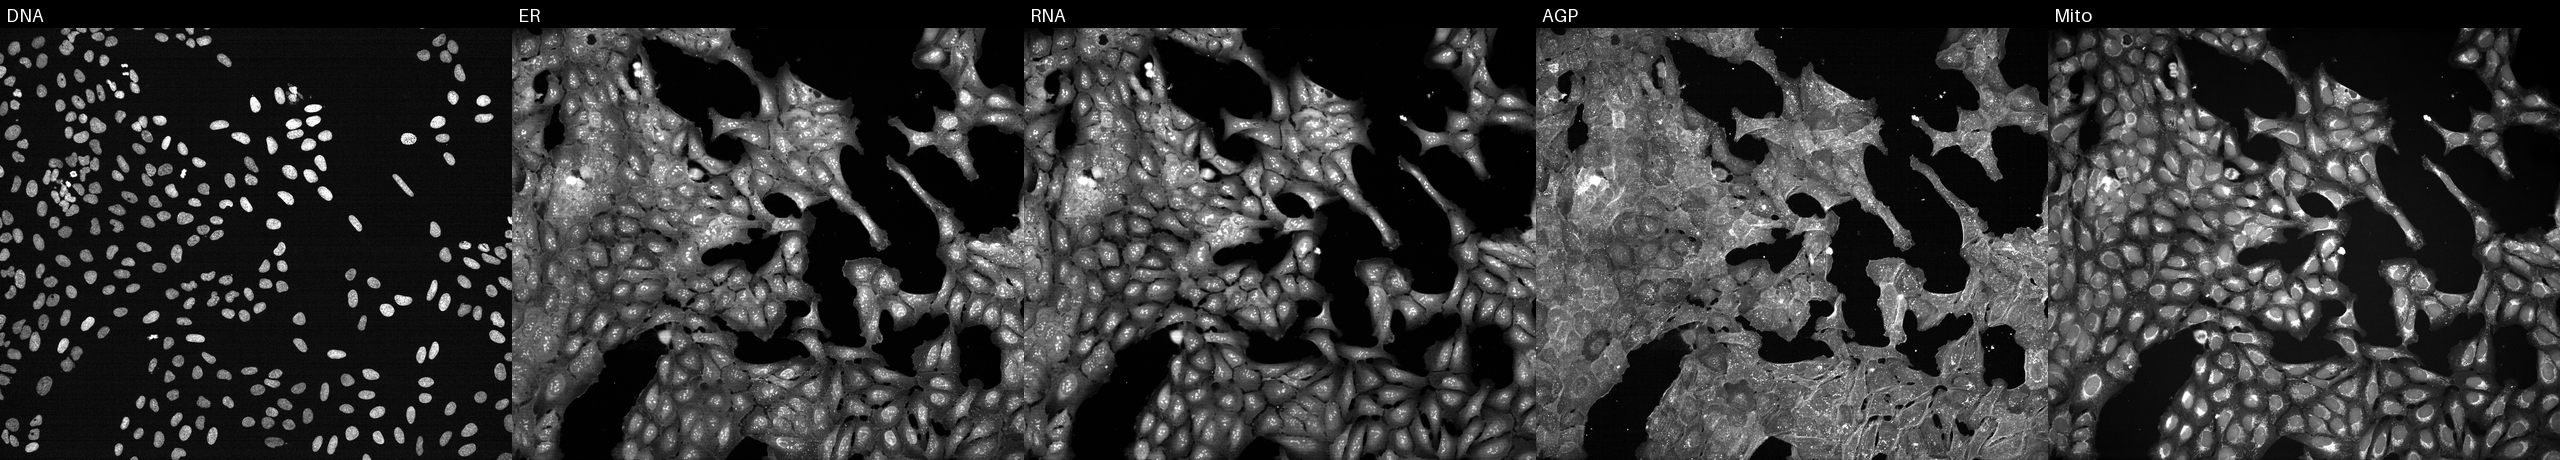
JUMP Cell Painting — TARGET2 plate. U2OS cells perturbed with a small-molecule compound. Channels (left→right): Hoechst 33342, concanavalin A, SYTO 14, phalloidin and WGA, MitoTracker. Source 7, plate CP2-SC1-25, well K09.